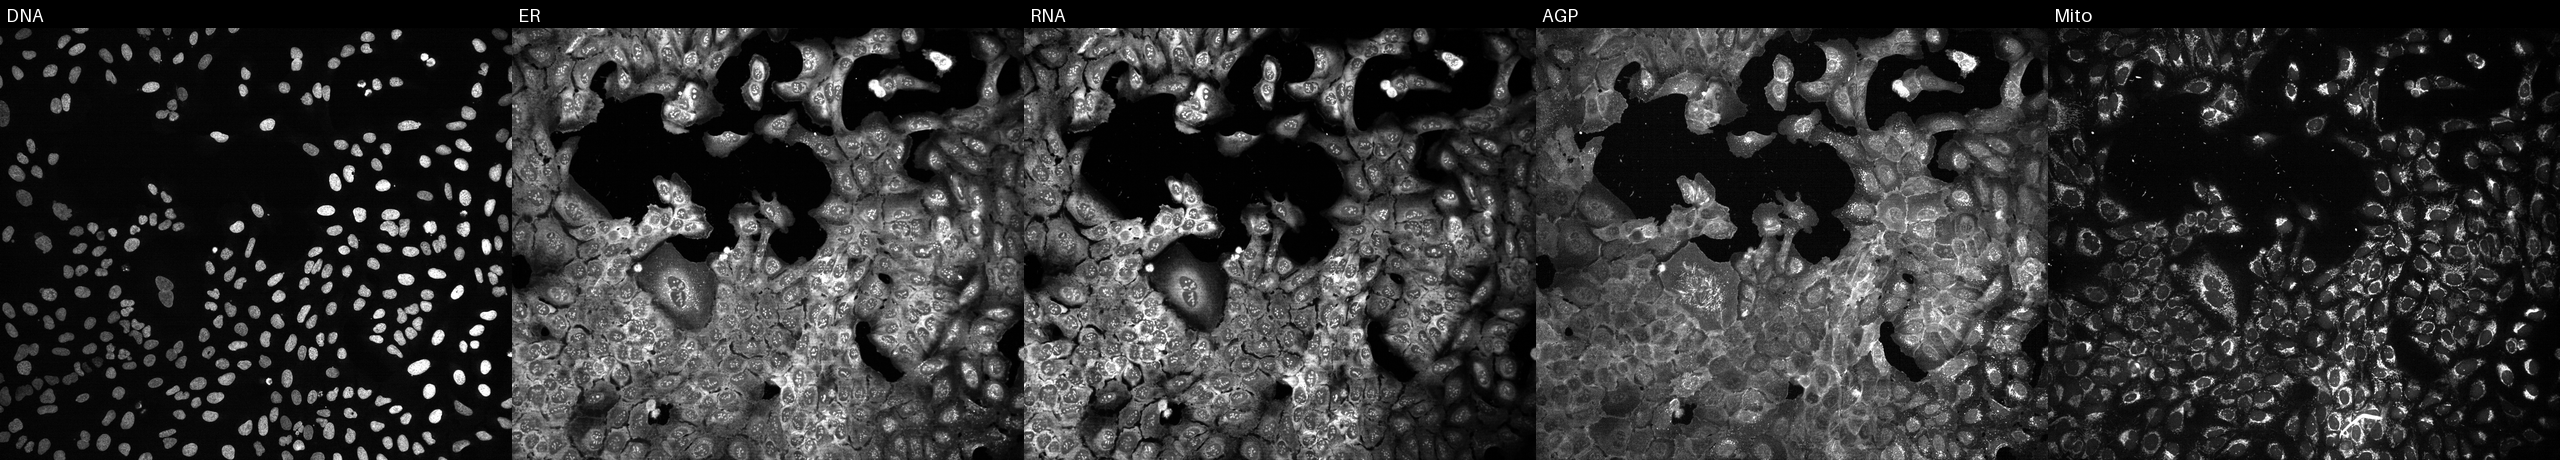
U2OS cells, Cell Painting assay, with SULF1 knocked out by CRISPR. From left to right: Hoechst 33342, concanavalin A, SYTO 14, phalloidin and WGA, MitoTracker. Each panel is percentile-stretched 16-bit fluorescence. Source 13, plate CP-CC9-R3-01, well G03.